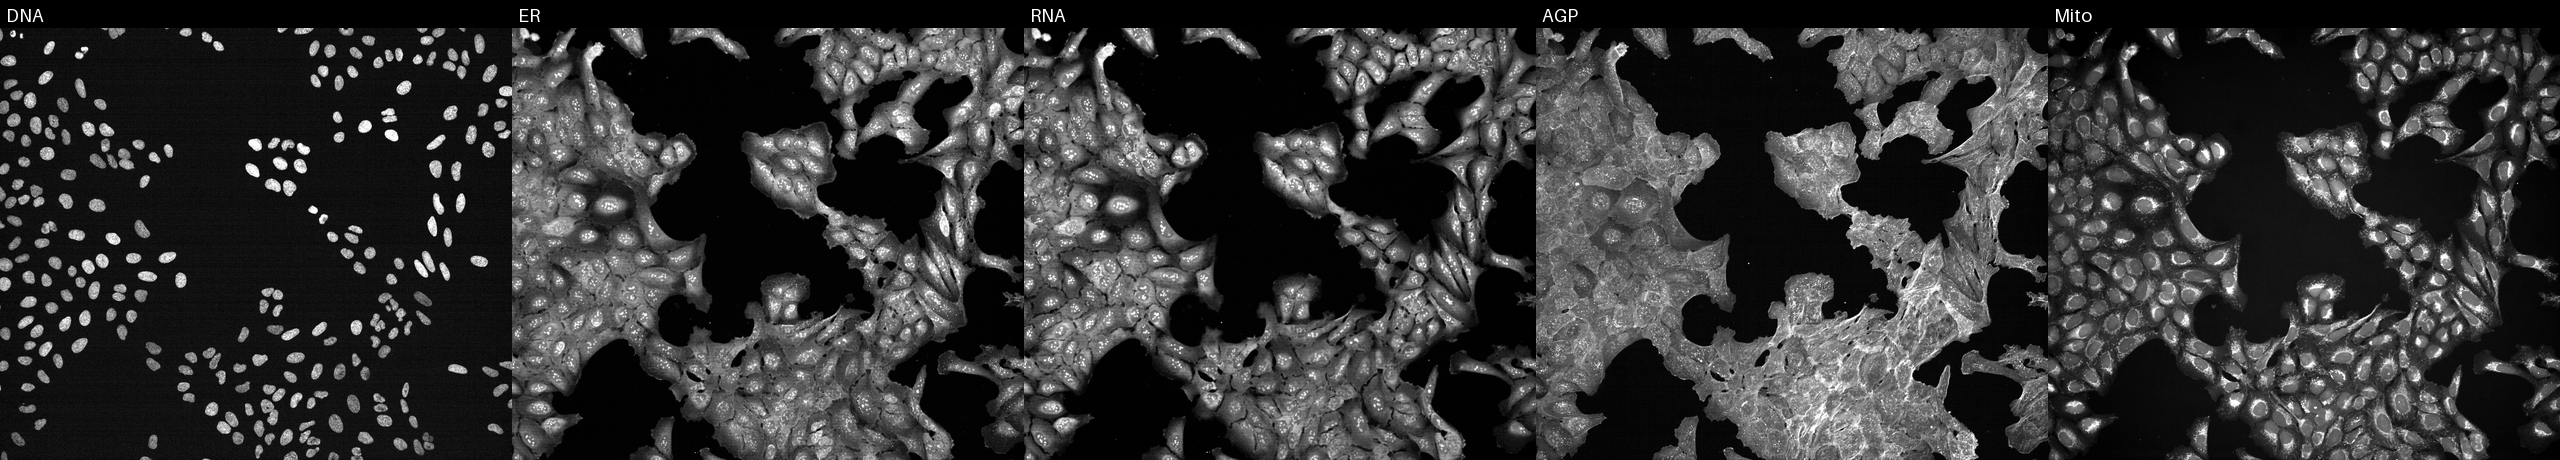
Panels show, left to right, DNA, ER, RNA, AGP, and Mito. U2OS osteosarcoma cells treated with a small-molecule compound (InChIKey KPYSYYIEGFHWSV-UHFFFAOYSA-N). Cell Painting assay, JUMP-CP dataset. Source 7, plate CP3-SC1-25, well G13.